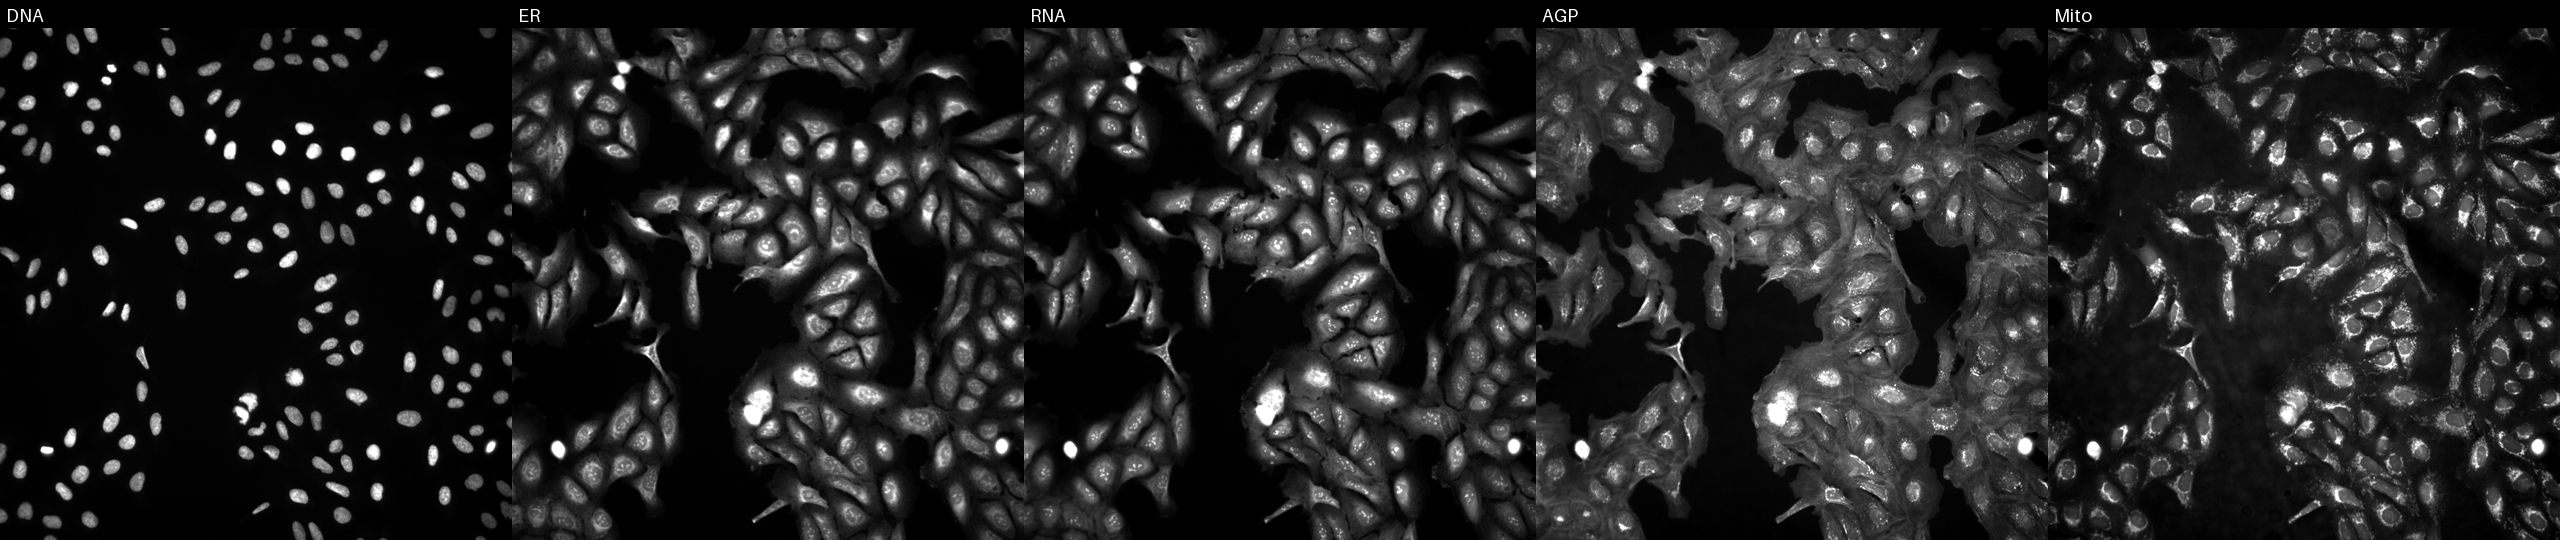
This image strip shows the five Cell Painting channels for a single field of U2OS cells untreated (empty-well control). Channels (left→right): DNA, ER, RNA, AGP, and Mito. Source 4, plate BR00124793, well B21.